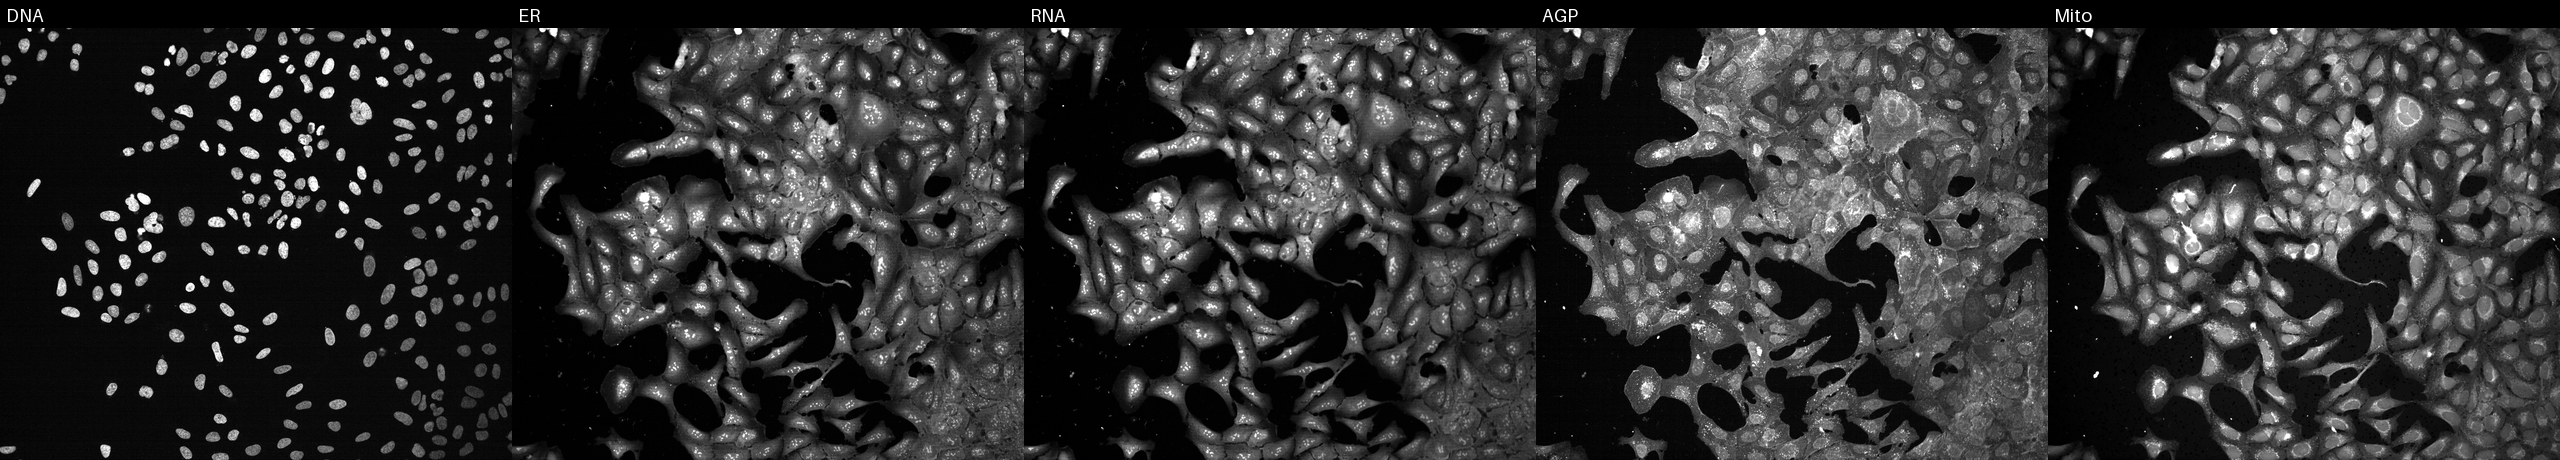
This image strip shows the five Cell Painting channels for a single field of U2OS cells with PPIF knocked out by CRISPR. The five panels, left to right, show DNA, ER, RNA, AGP, and Mito.